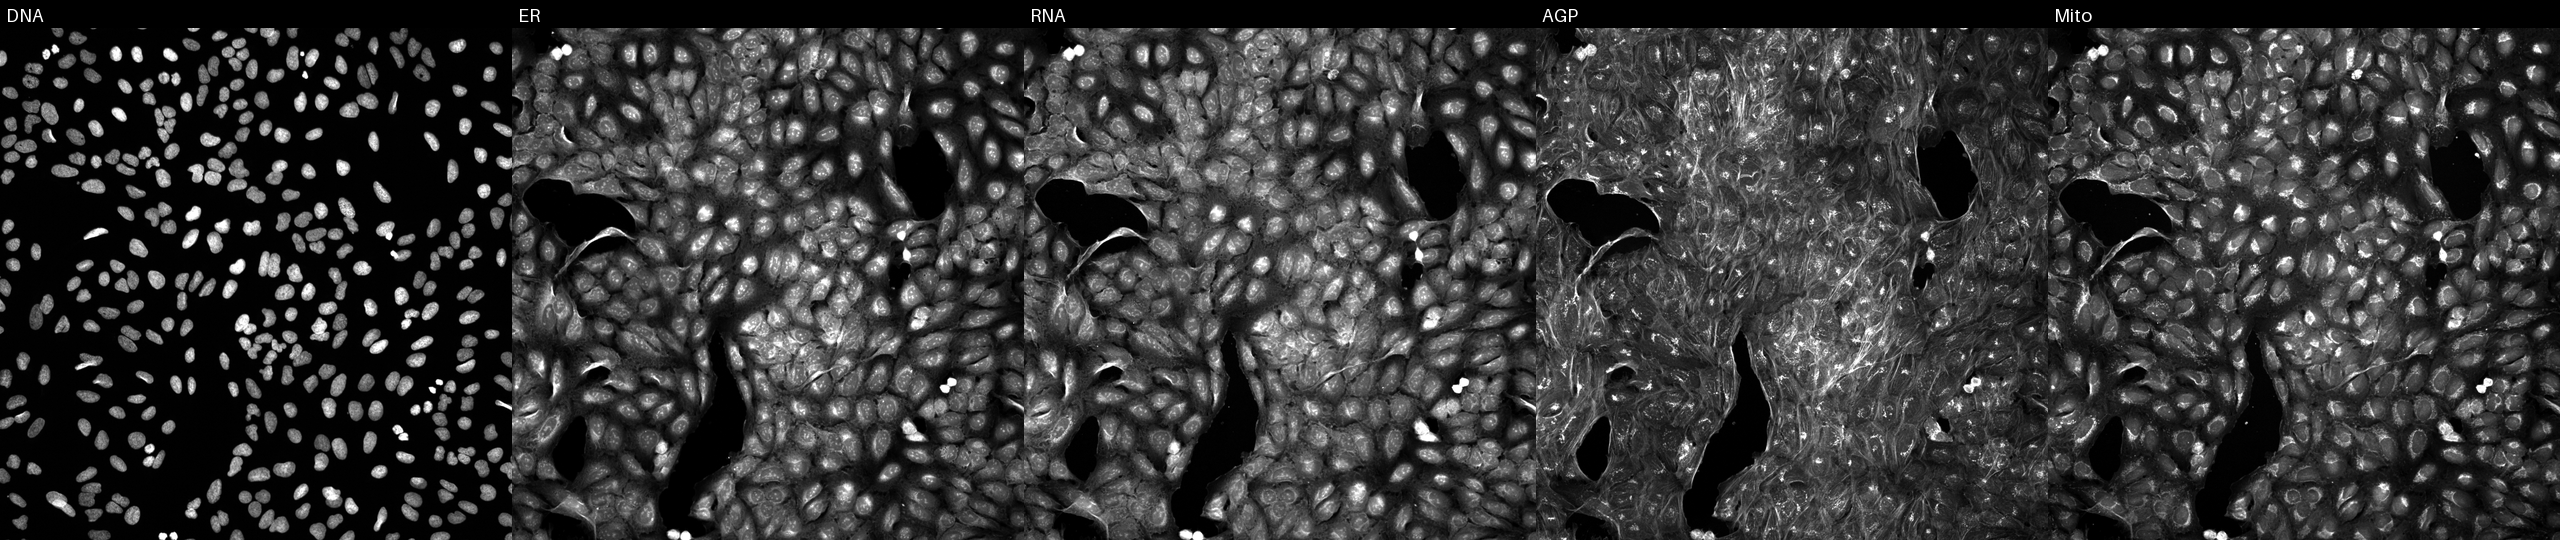
This image strip shows the five Cell Painting channels for a single field of U2OS cells perturbed with a small-molecule compound (InChIKey IZHJAIDSAQNPOB-UHFFFAOYSA-N) (JUMP id JCP2022_038286). From left to right: DNA, ER, RNA, AGP, and Mito.